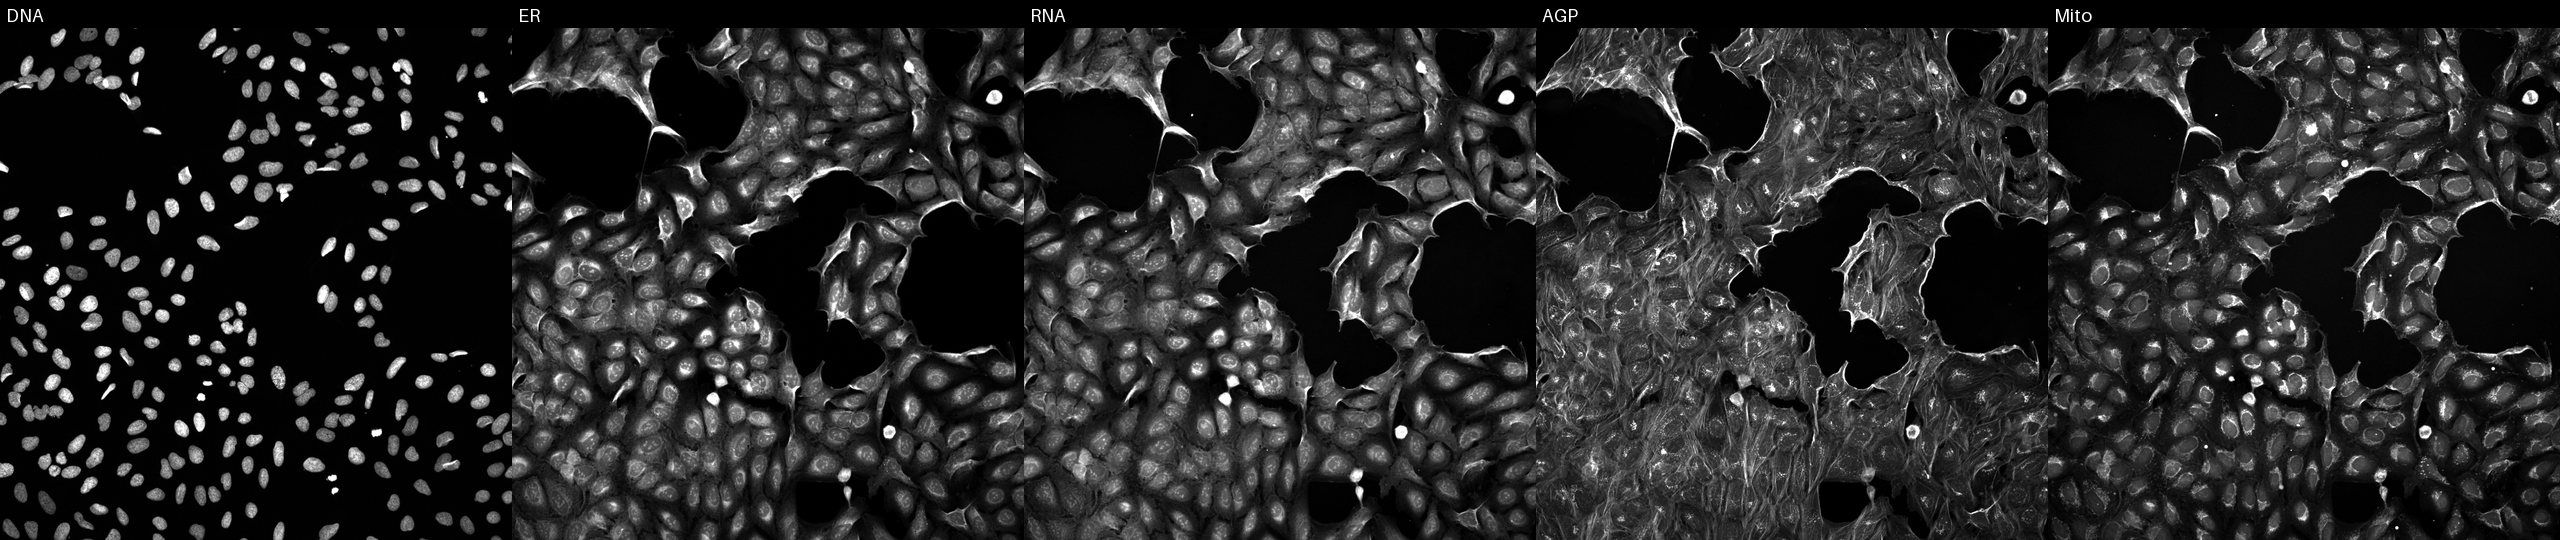
High-content fluorescence microscopy (Cell Painting). Cell line: U2OS. Perturbation: exposed to DMSO alone as a negative control. Channels (left→right): Hoechst 33342, concanavalin A, SYTO 14, phalloidin and WGA, MitoTracker.